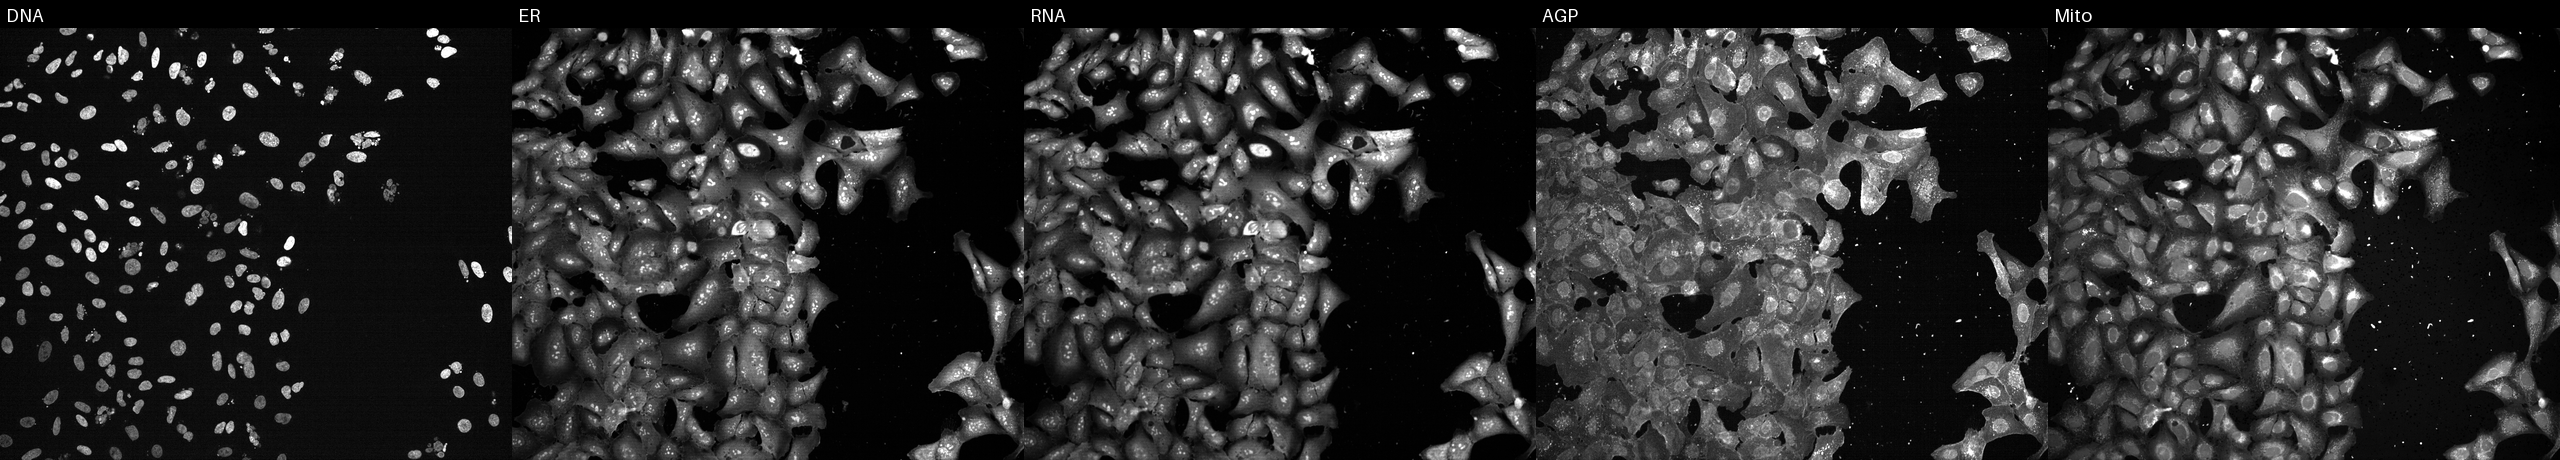
U2OS cells, Cell Painting assay, following CRISPR knockout of TOPBP1. From left to right: Hoechst 33342, concanavalin A, SYTO 14, phalloidin and WGA, MitoTracker. Each panel is percentile-stretched 16-bit fluorescence. Source 13, plate CP-CC9-R1-01, well A12.